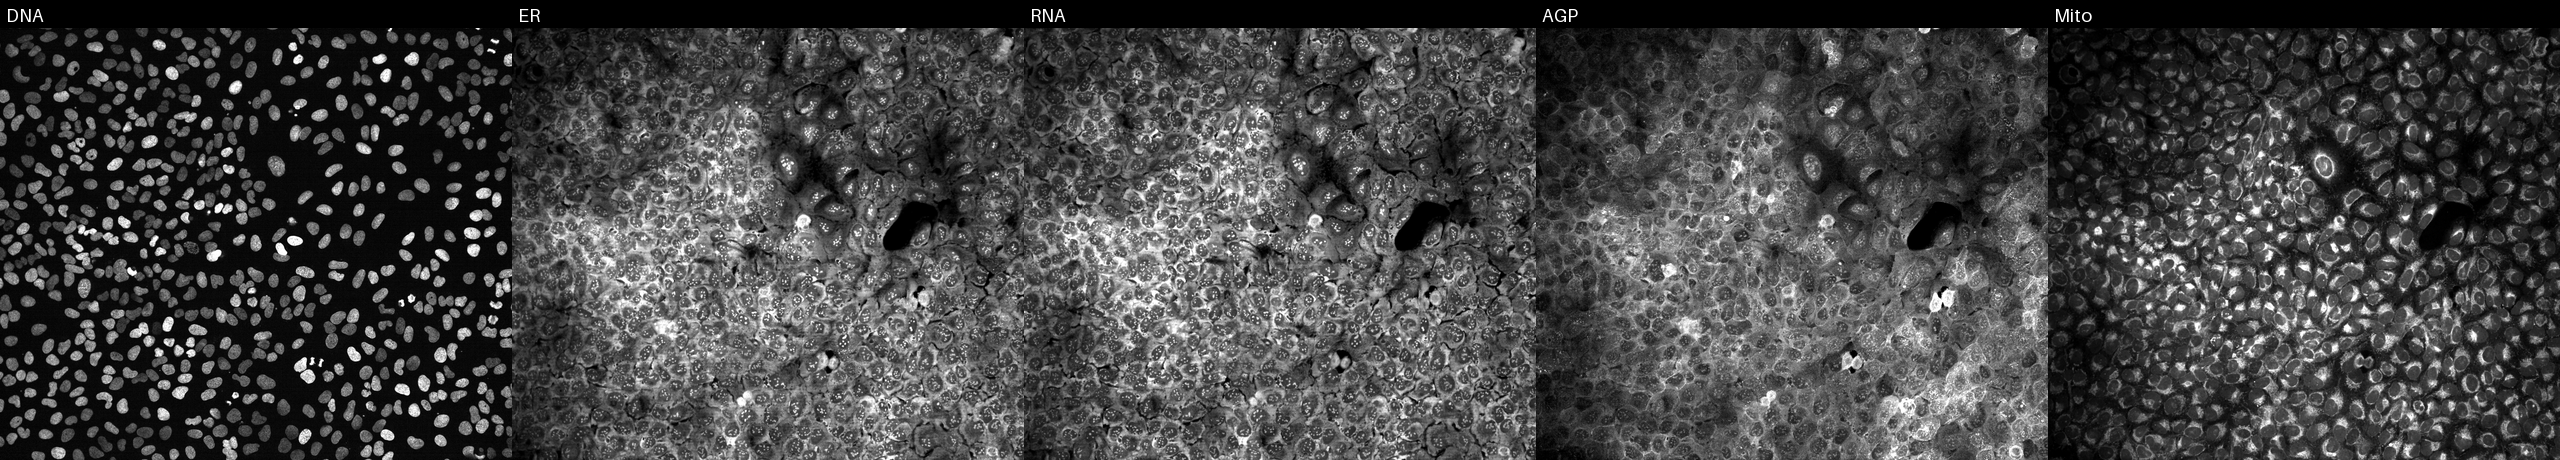
From left to right: DNA, ER, RNA, AGP, and Mito. U2OS osteosarcoma cells exposed to the positive-control compound aloxistatin. Cell Painting assay, JUMP-CP dataset.